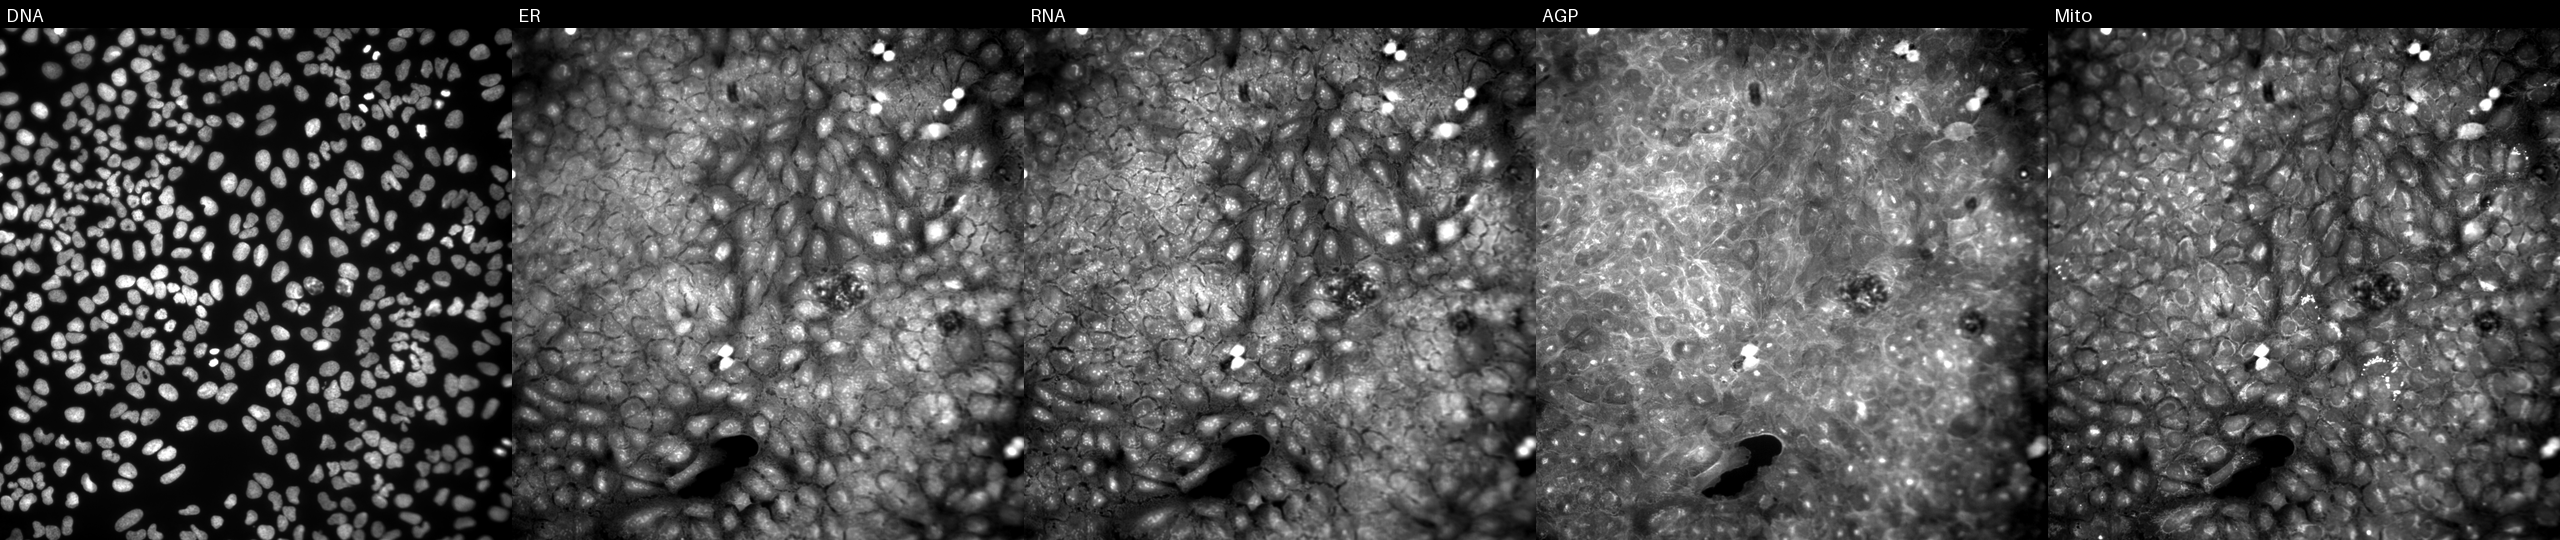
Five-channel Cell Painting image of U2OS cells treated with DMSO vehicle only (negative control). From left to right: DNA, ER, RNA, AGP, and Mito. Source 9, plate GR00003381, well Y47.